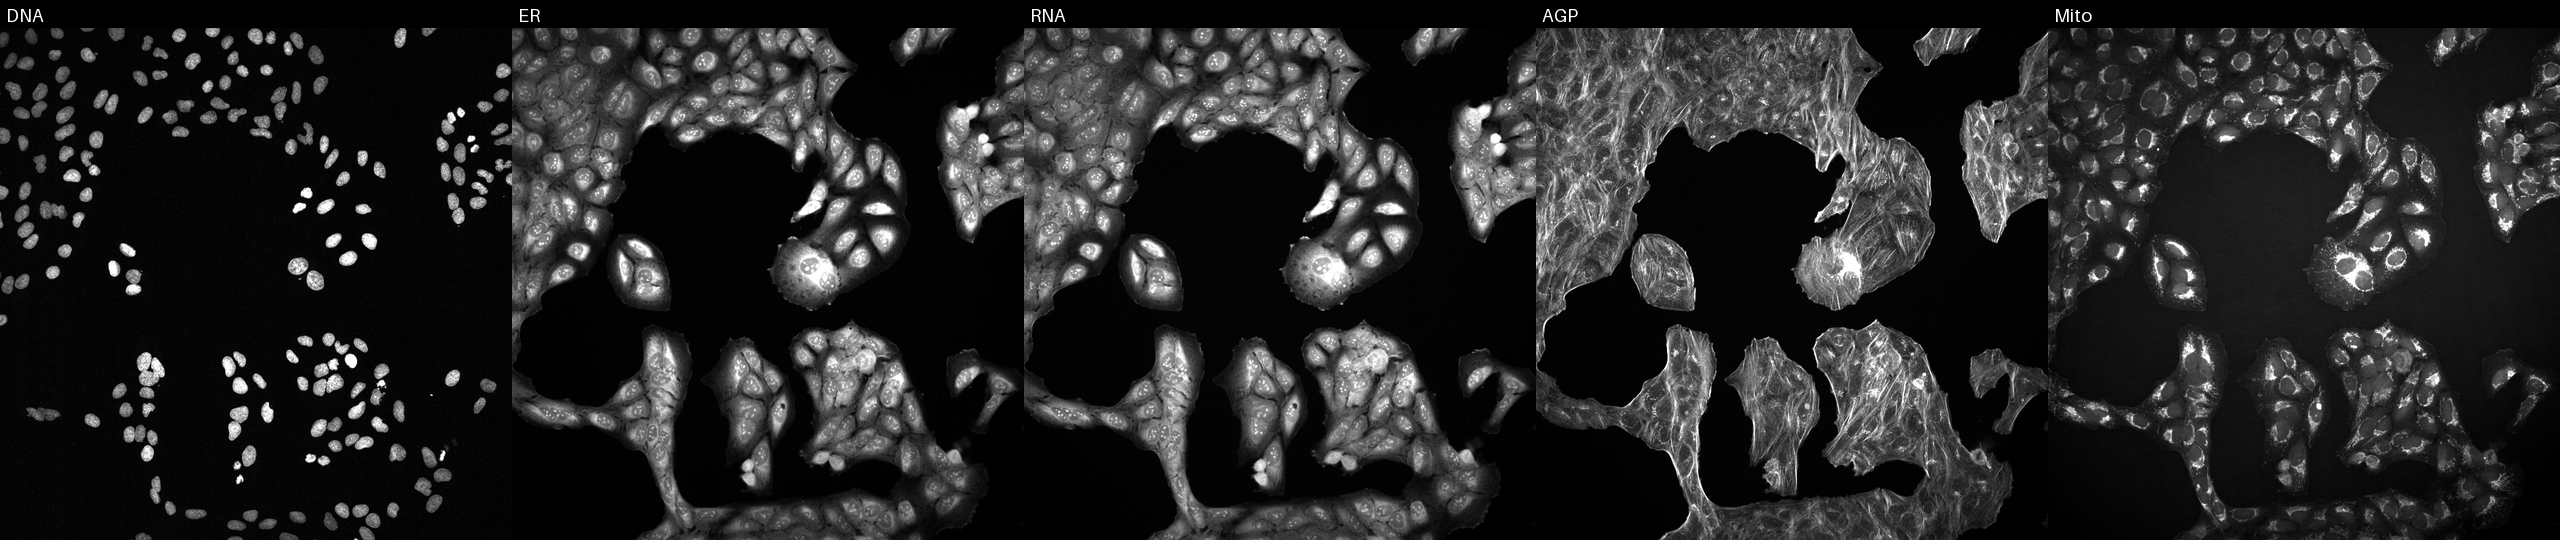
Five-channel Cell Painting image of U2OS cells with an unidentified perturbation (not annotated in JUMP metadata). Channels (left→right): DNA (nuclei); ER (endoplasmic reticulum); RNA (nucleoli and cytoplasmic RNA); AGP (actin cytoskeleton, Golgi, and plasma membrane); Mito (mitochondria). Source 2, plate 1053601756, well F09.